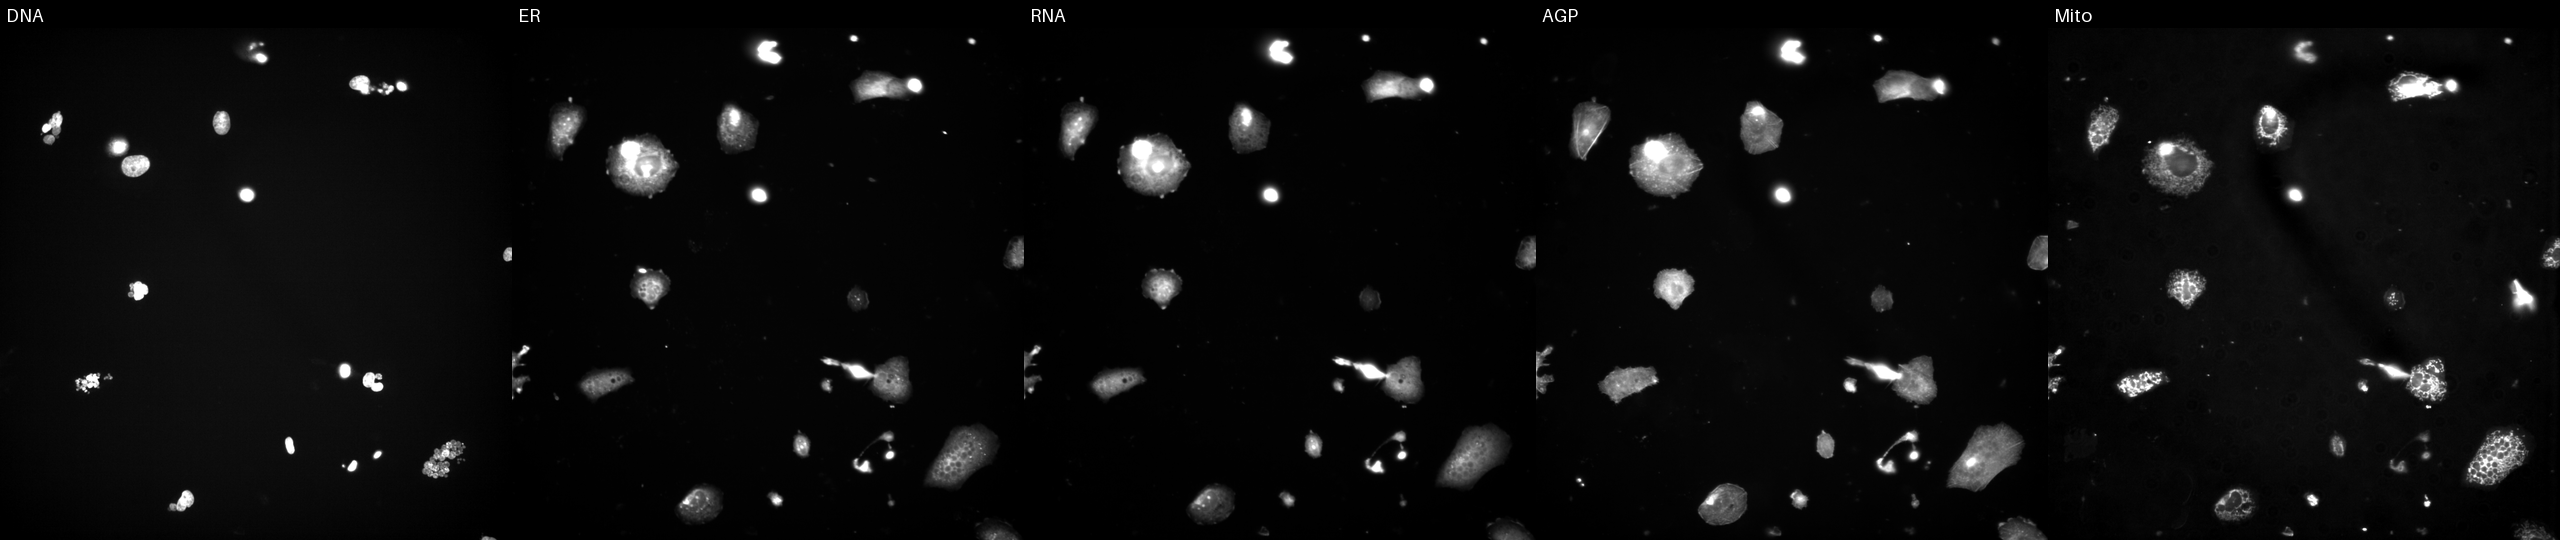
This image strip shows the five Cell Painting channels for a single field of U2OS cells exposed to a small-molecule compound (InChIKey IAKHMKGGTNLKSZ-UHFFFAOYSA-N). From left to right: DNA (nuclei); ER (endoplasmic reticulum); RNA (nucleoli and cytoplasmic RNA); AGP (actin cytoskeleton, Golgi, and plasma membrane); Mito (mitochondria). Source 3, plate JCPQC053, well F19.